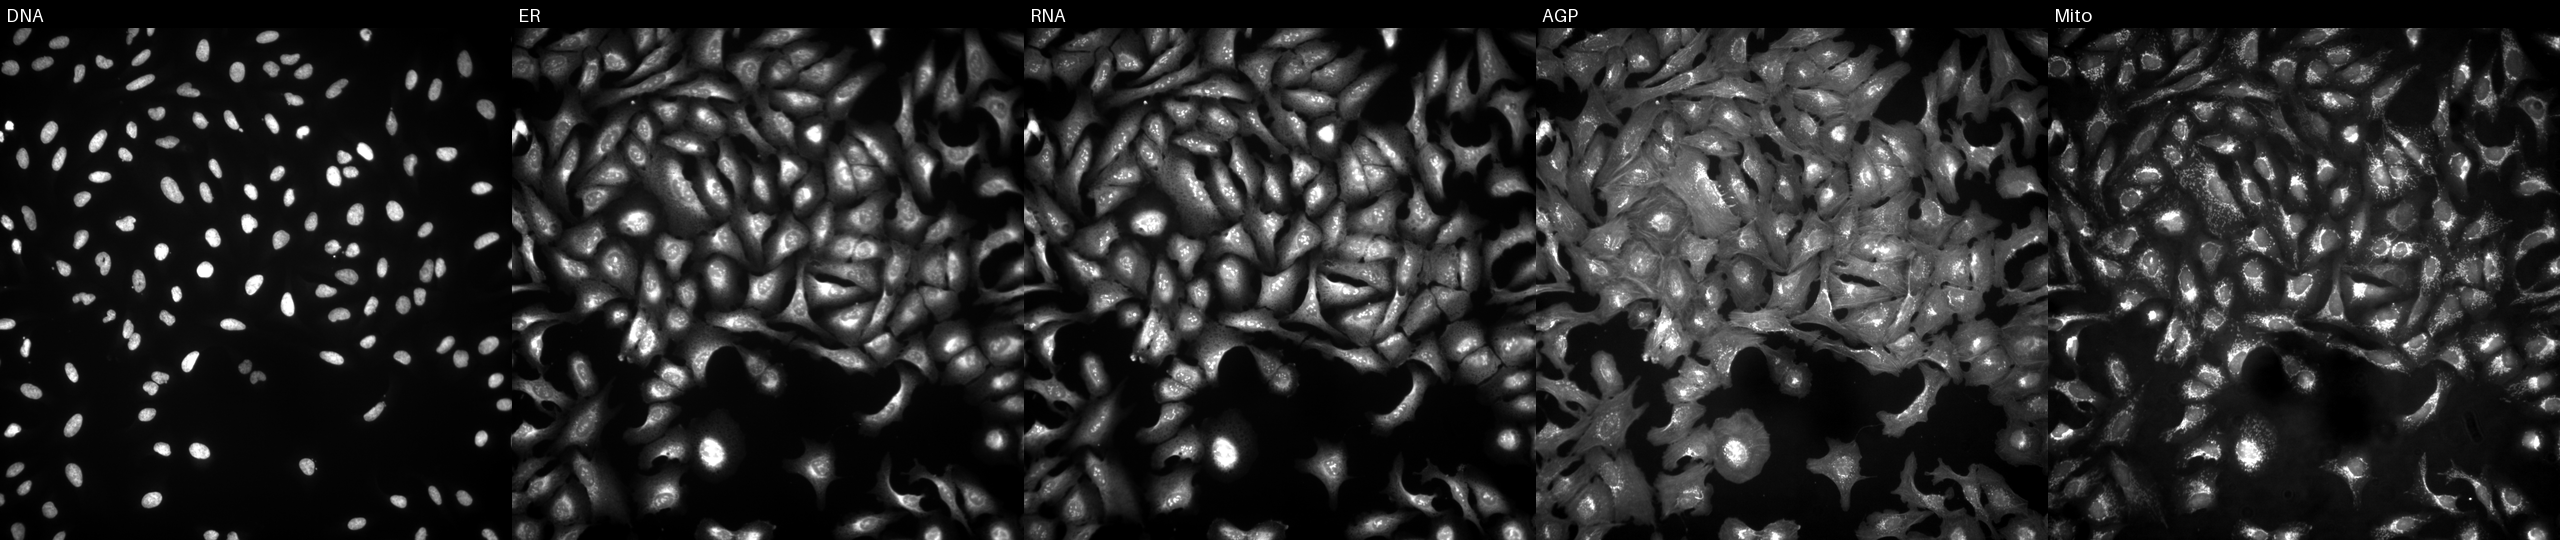
This image strip shows the five Cell Painting channels for a single field of U2OS cells overexpressing TSR3 via ORF transduction (JUMP id JCP2022_912172). From left to right: DNA, ER, RNA, AGP, and Mito.